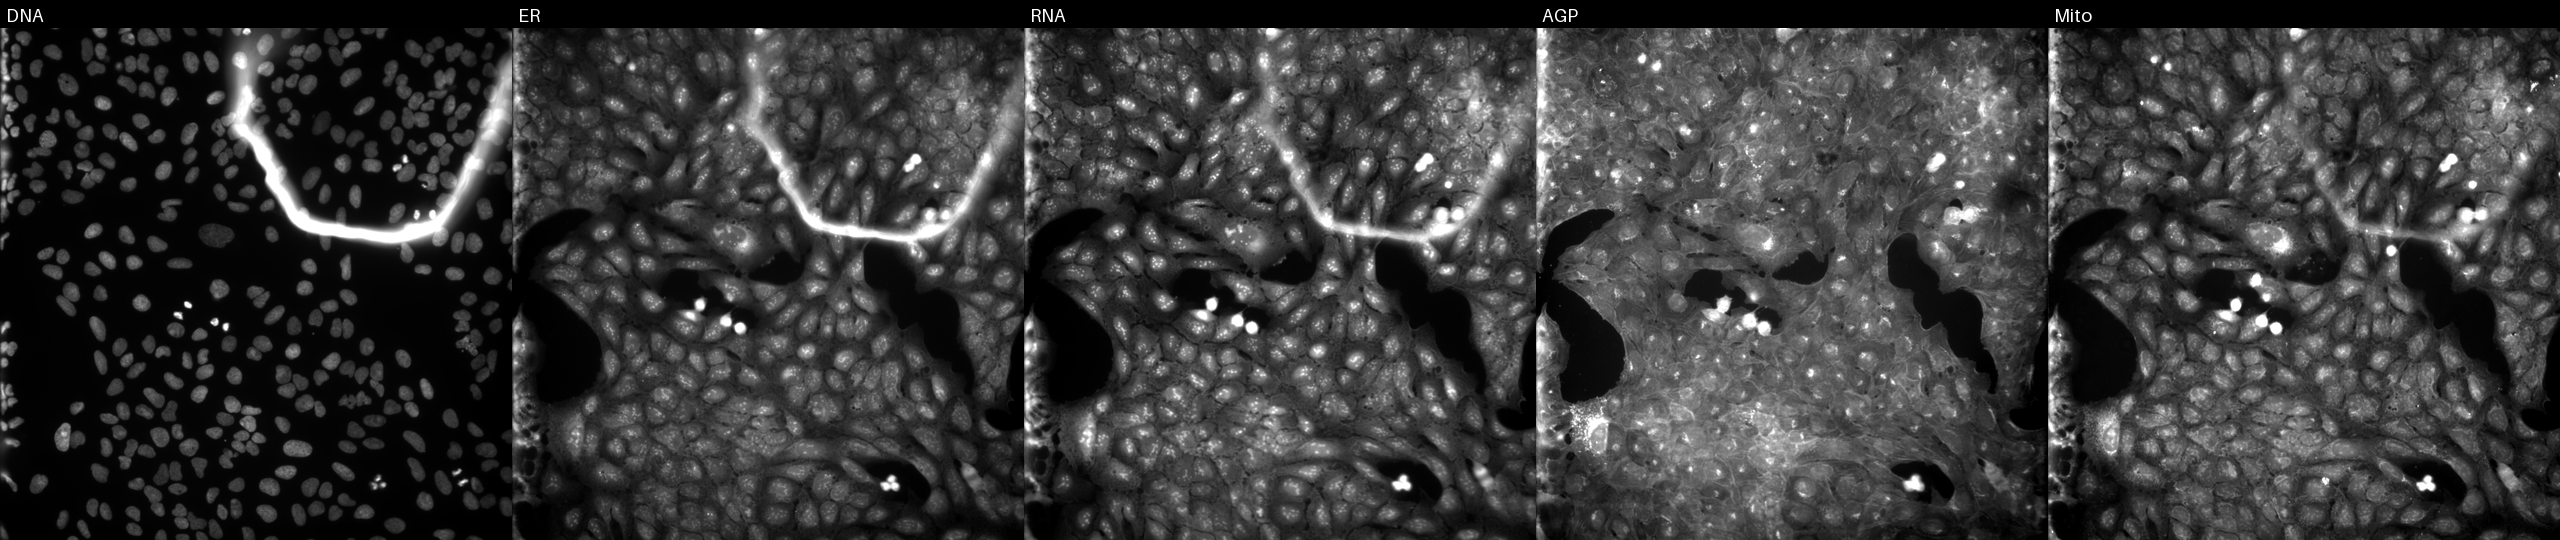
From left to right: DNA, ER, RNA, AGP, and Mito. U2OS osteosarcoma cells treated with a small-molecule compound (InChIKey QXDRUASDZUFBGF-UHFFFAOYSA-N). Cell Painting assay, JUMP-CP dataset.